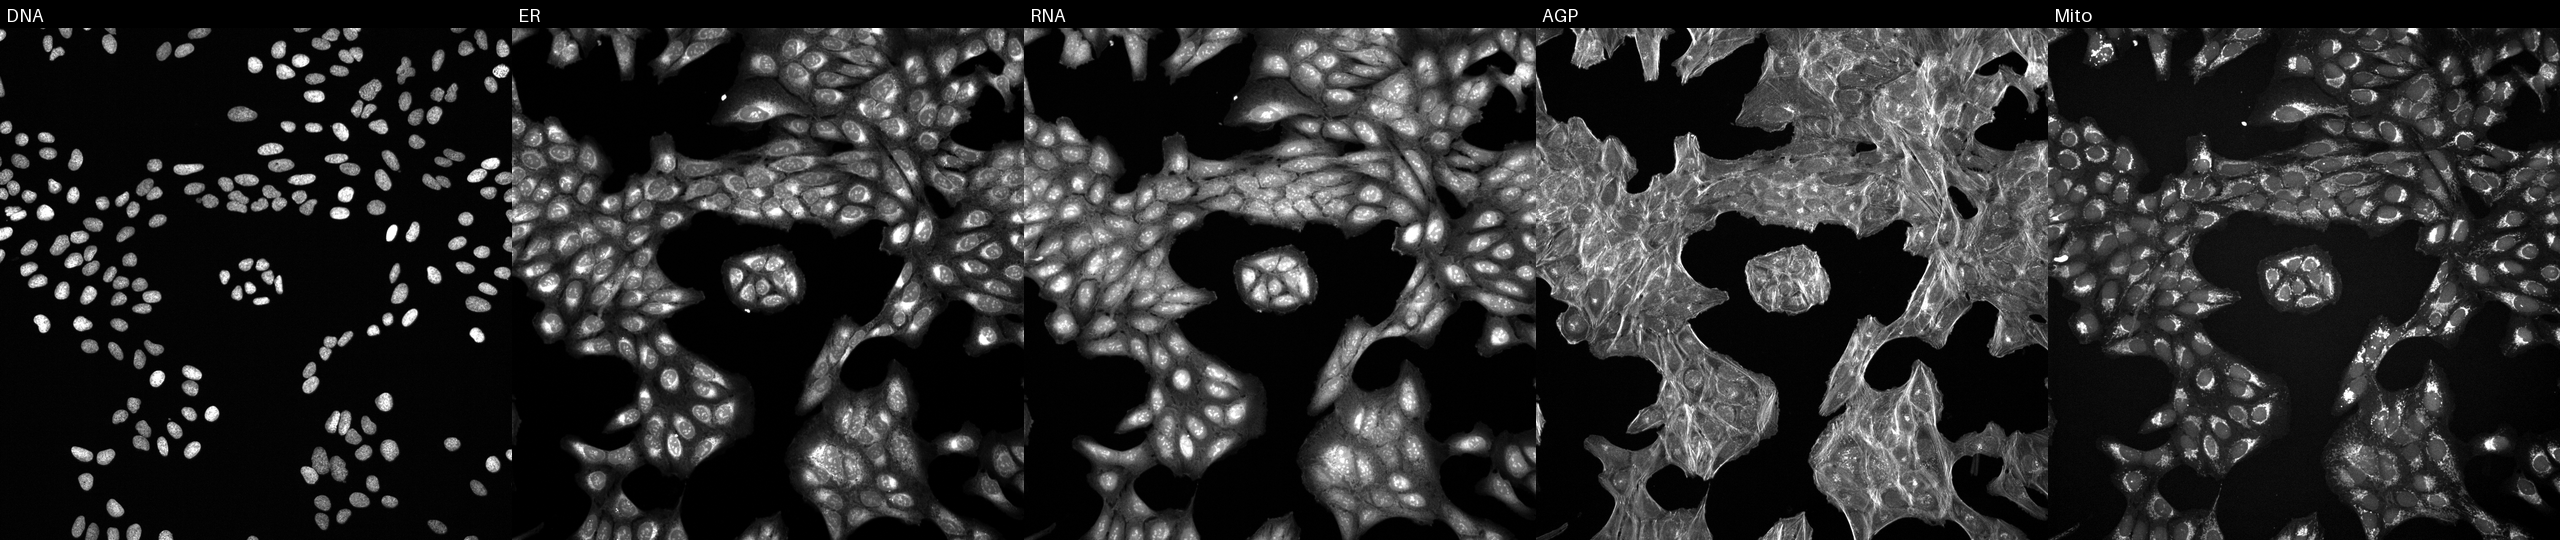
JUMP Cell Painting — COMPOUND plate. U2OS cells perturbed with a small-molecule compound (InChIKey QJTUZBLSHPVEFA-UHFFFAOYSA-N) [SMILES: CCN(CC)S(=O)(=O)c1cc(-c2nc(-c3ccccc3)cs2)n(C)c1C] (JUMP id JCP2022_073907). Panels show, left to right, DNA, ER, RNA, AGP, and Mito. Source 6, plate 110000293082, well K04.